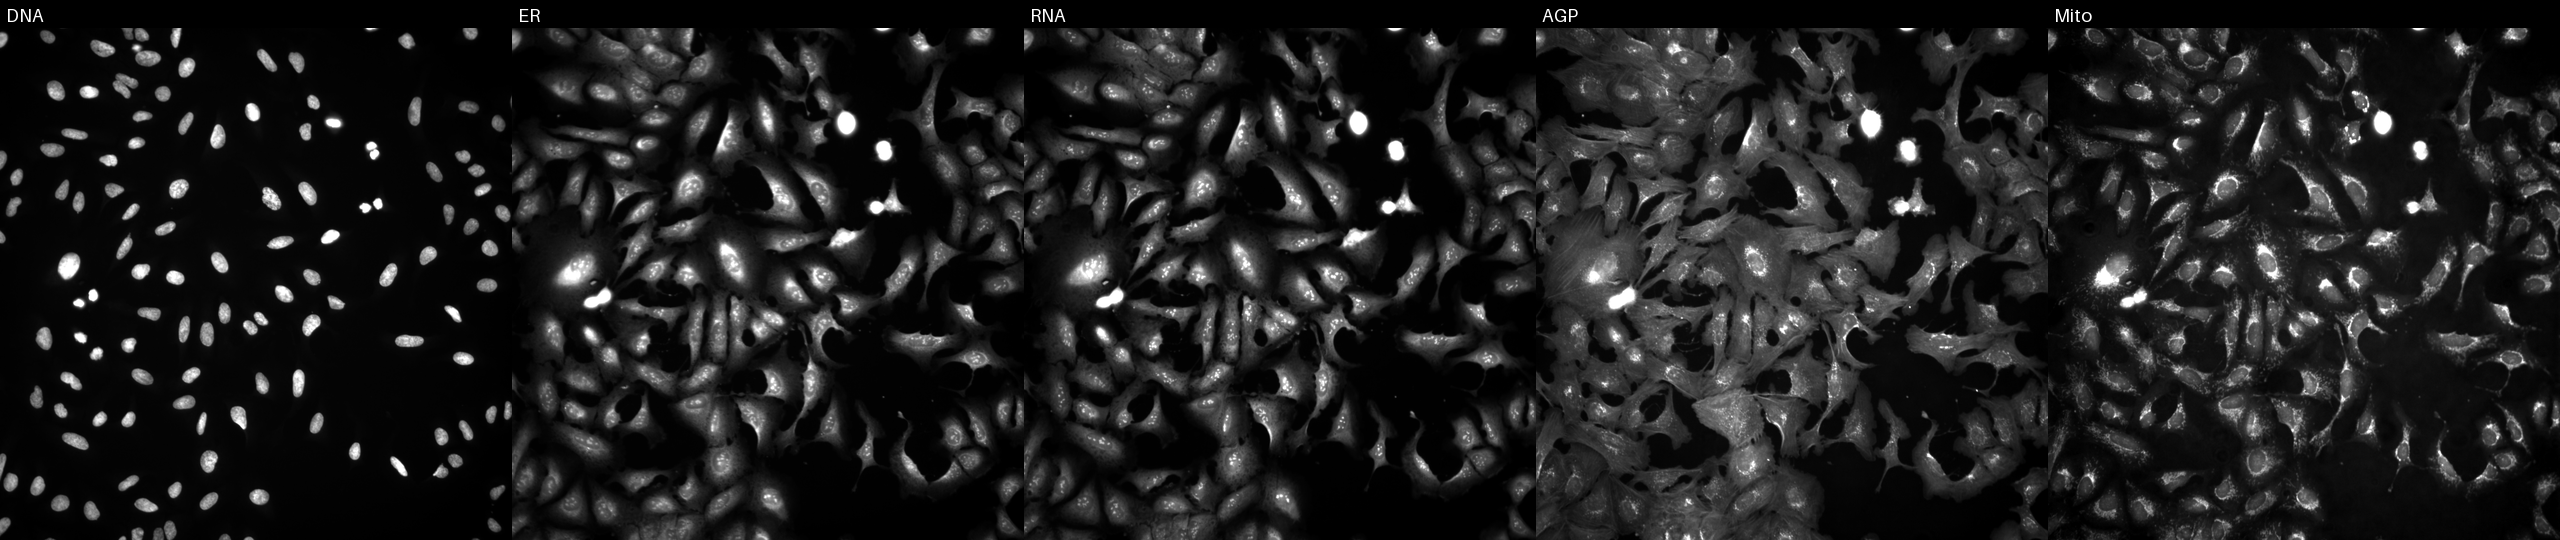
This image strip shows the five Cell Painting channels for a single field of U2OS cells with RIPK1 overexpressed (ORF). The five panels, left to right, show DNA, ER, RNA, AGP, and Mito. Source 4, plate BR00123945, well F03.